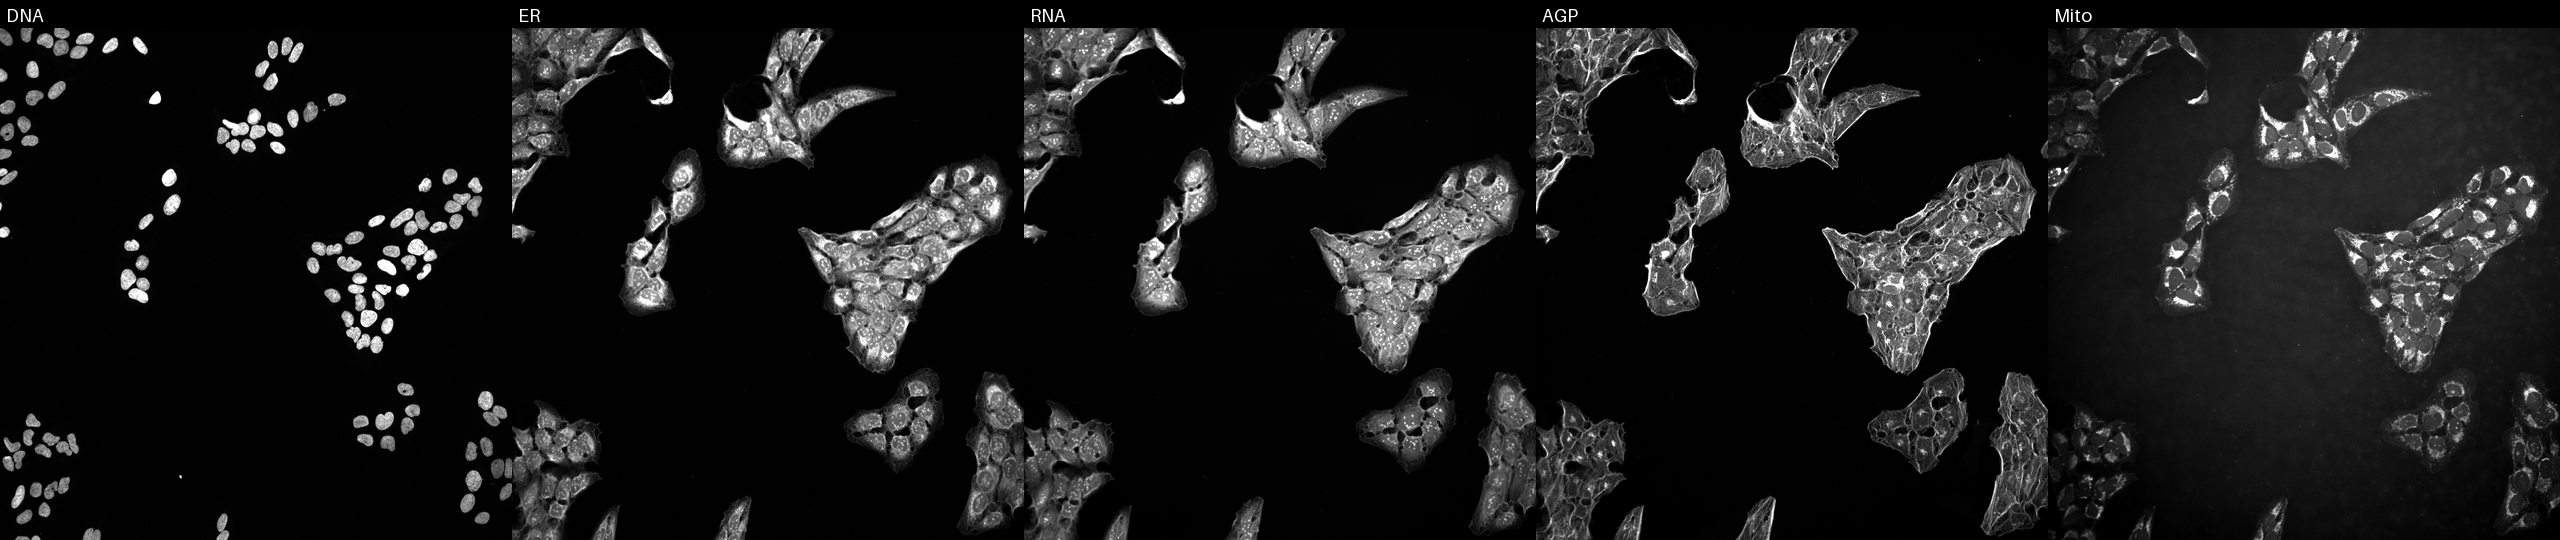
U2OS cells, Cell Painting assay, exposed to a small-molecule compound (JUMP id JCP2022_067432). The five panels, left to right, show DNA (nuclei); ER (endoplasmic reticulum); RNA (nucleoli and cytoplasmic RNA); AGP (actin cytoskeleton, Golgi, and plasma membrane); Mito (mitochondria). Each panel is percentile-stretched 16-bit fluorescence. Source 10, plate Dest210727-153003, well C03.